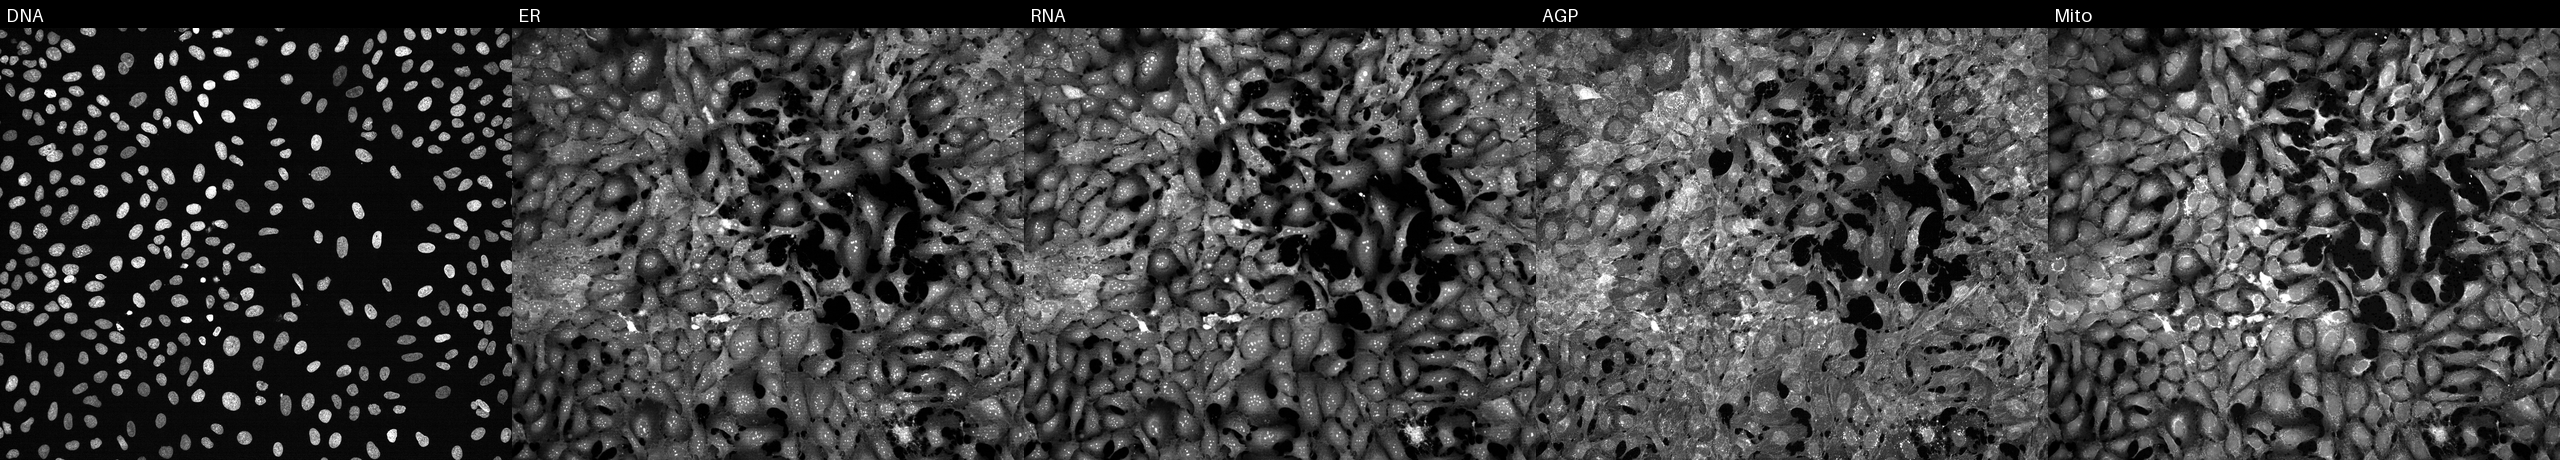
High-content fluorescence microscopy (Cell Painting). Cell line: U2OS. Perturbation: exposed to the positive-control compound FK-866 (JUMP id JCP2022_046054). From left to right: Hoechst 33342, concanavalin A, SYTO 14, phalloidin and WGA, MitoTracker. Source 13, plate CP-CC9-R1-02, well P24.